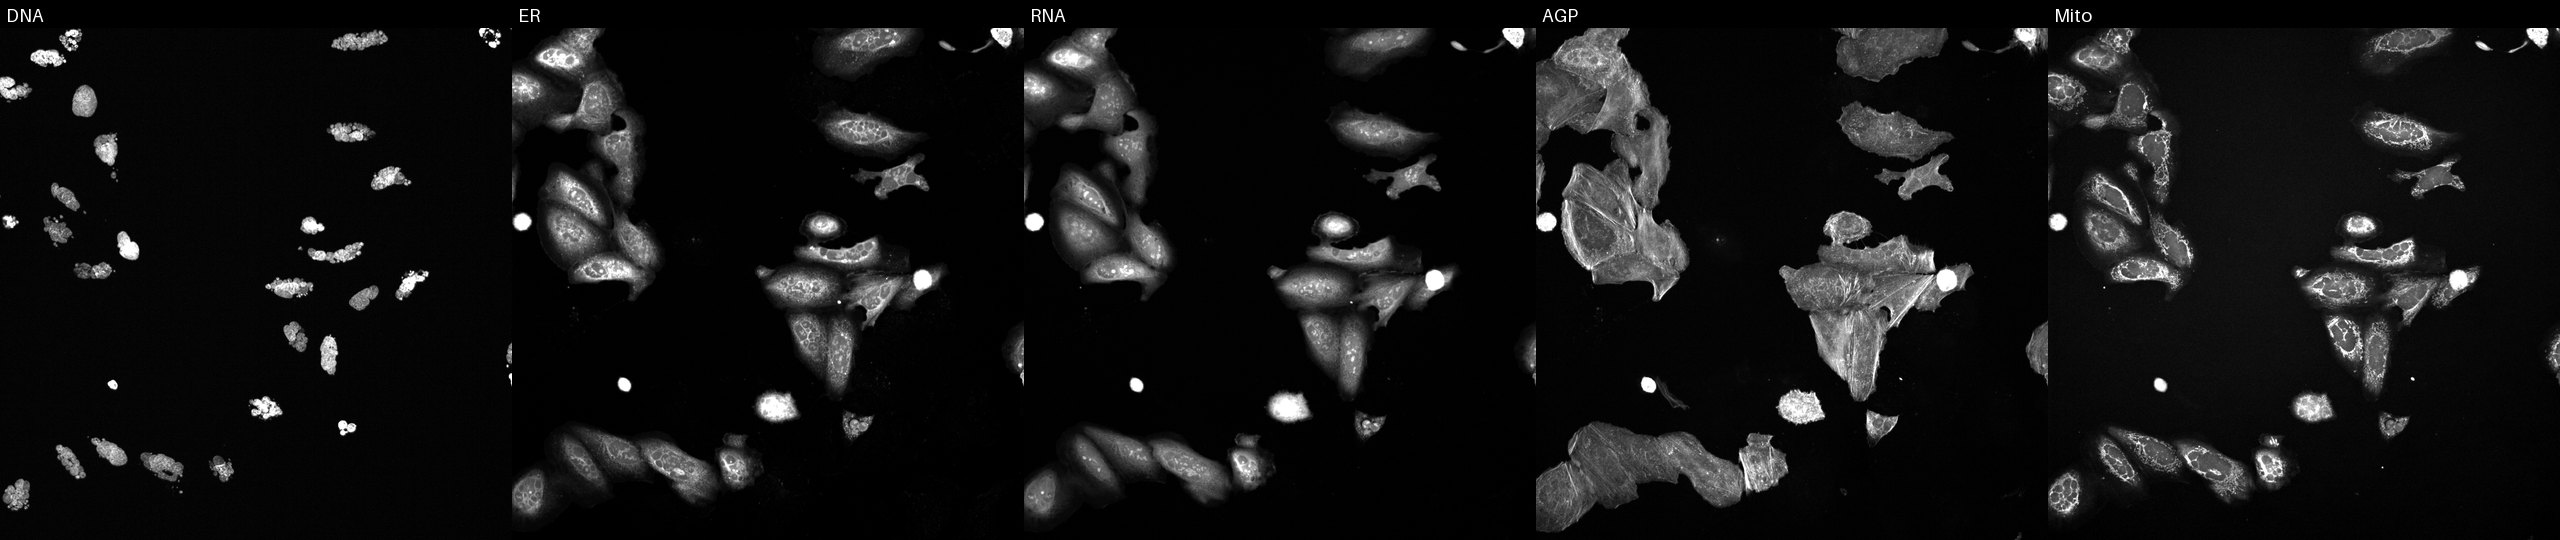
Five-channel Cell Painting image of U2OS cells exposed to a small-molecule compound (InChIKey QXRSDHAAWVKZLJ-UHFFFAOYSA-N) (JUMP id JCP2022_076573). From left to right: DNA (nuclei); ER (endoplasmic reticulum); RNA (nucleoli and cytoplasmic RNA); AGP (actin cytoskeleton, Golgi, and plasma membrane); Mito (mitochondria).